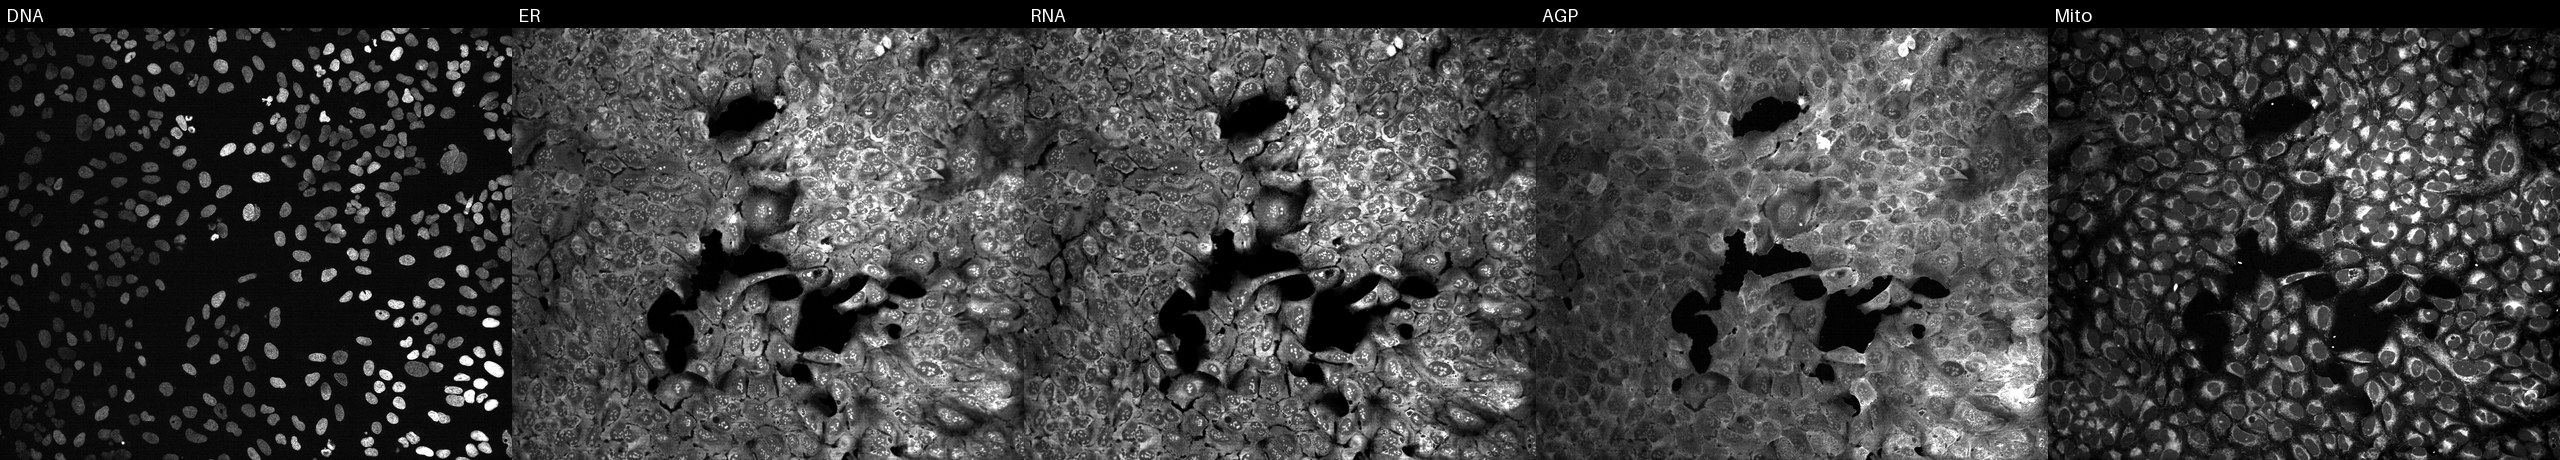
Five-channel Cell Painting image of U2OS cells CRISPR-edited to disrupt TNFRSF19. Channels (left→right): DNA, ER, RNA, AGP, and Mito. Source 13, plate CP-CC9-R3-01, well F05.